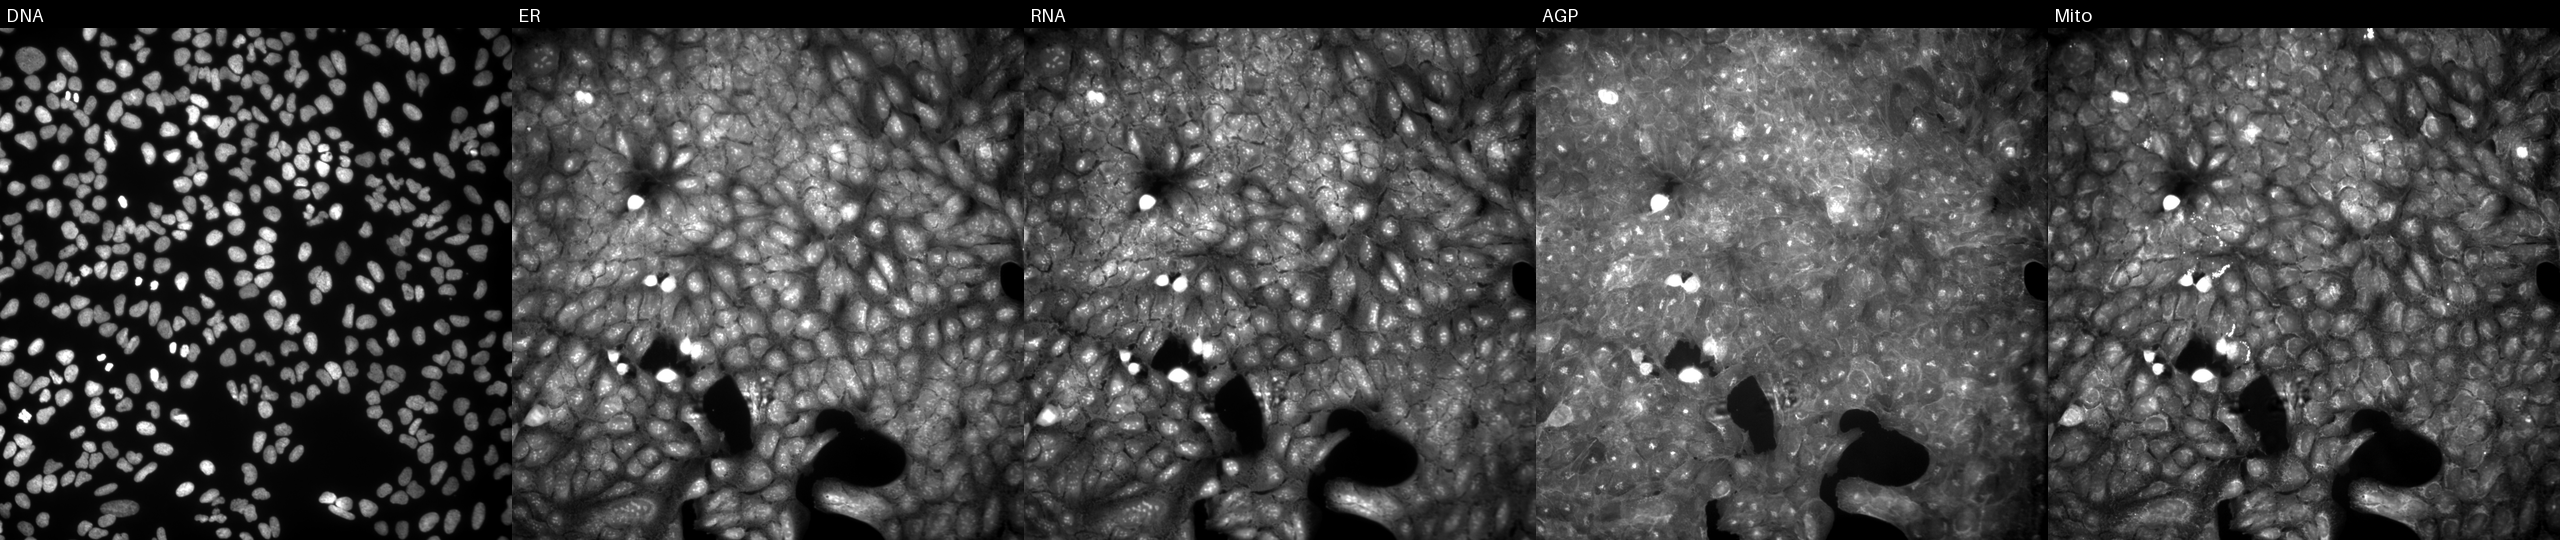
Five-channel Cell Painting image of U2OS cells perturbed with a small-molecule compound (InChIKey PKGLZIIWSVORAH-UHFFFAOYSA-N) (JUMP id JCP2022_069159). The five panels, left to right, show DNA (nuclei); ER (endoplasmic reticulum); RNA (nucleoli and cytoplasmic RNA); AGP (actin cytoskeleton, Golgi, and plasma membrane); Mito (mitochondria). Source 9, plate GR00003381, well T38.